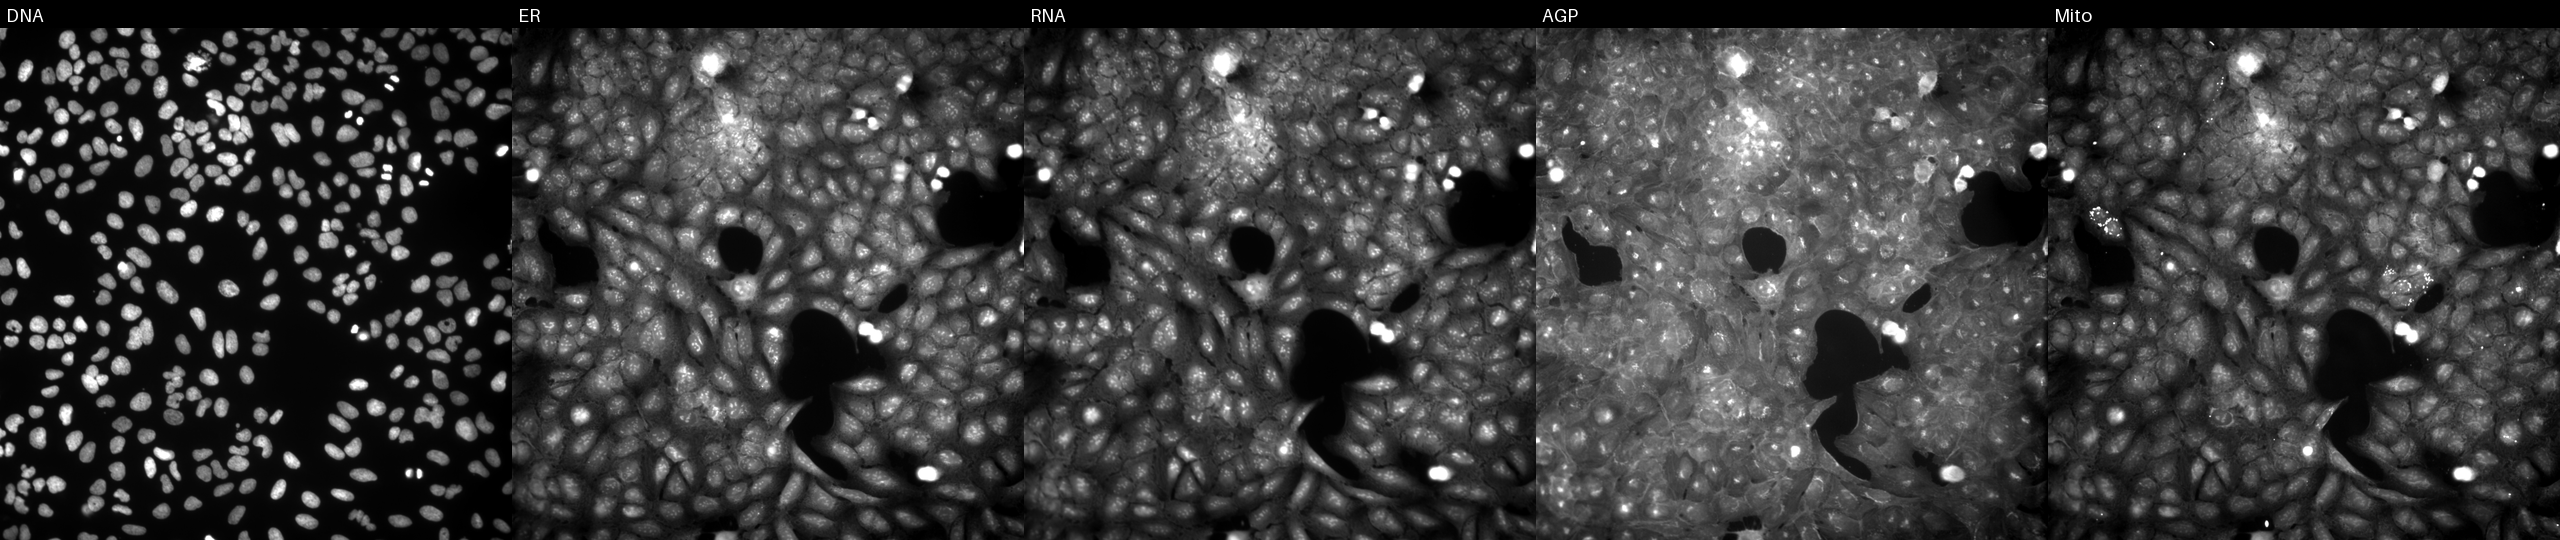
Five-channel Cell Painting image of U2OS cells exposed to a small-molecule compound (InChIKey MSGCNQVWSNOYJZ-UHFFFAOYSA-N) [SMILES: O=C(NNS(=O)(=O)c1ccc(F)cc1)c1cc(Cl)ccc1O]. From left to right: Hoechst 33342, concanavalin A, SYTO 14, phalloidin and WGA, MitoTracker.